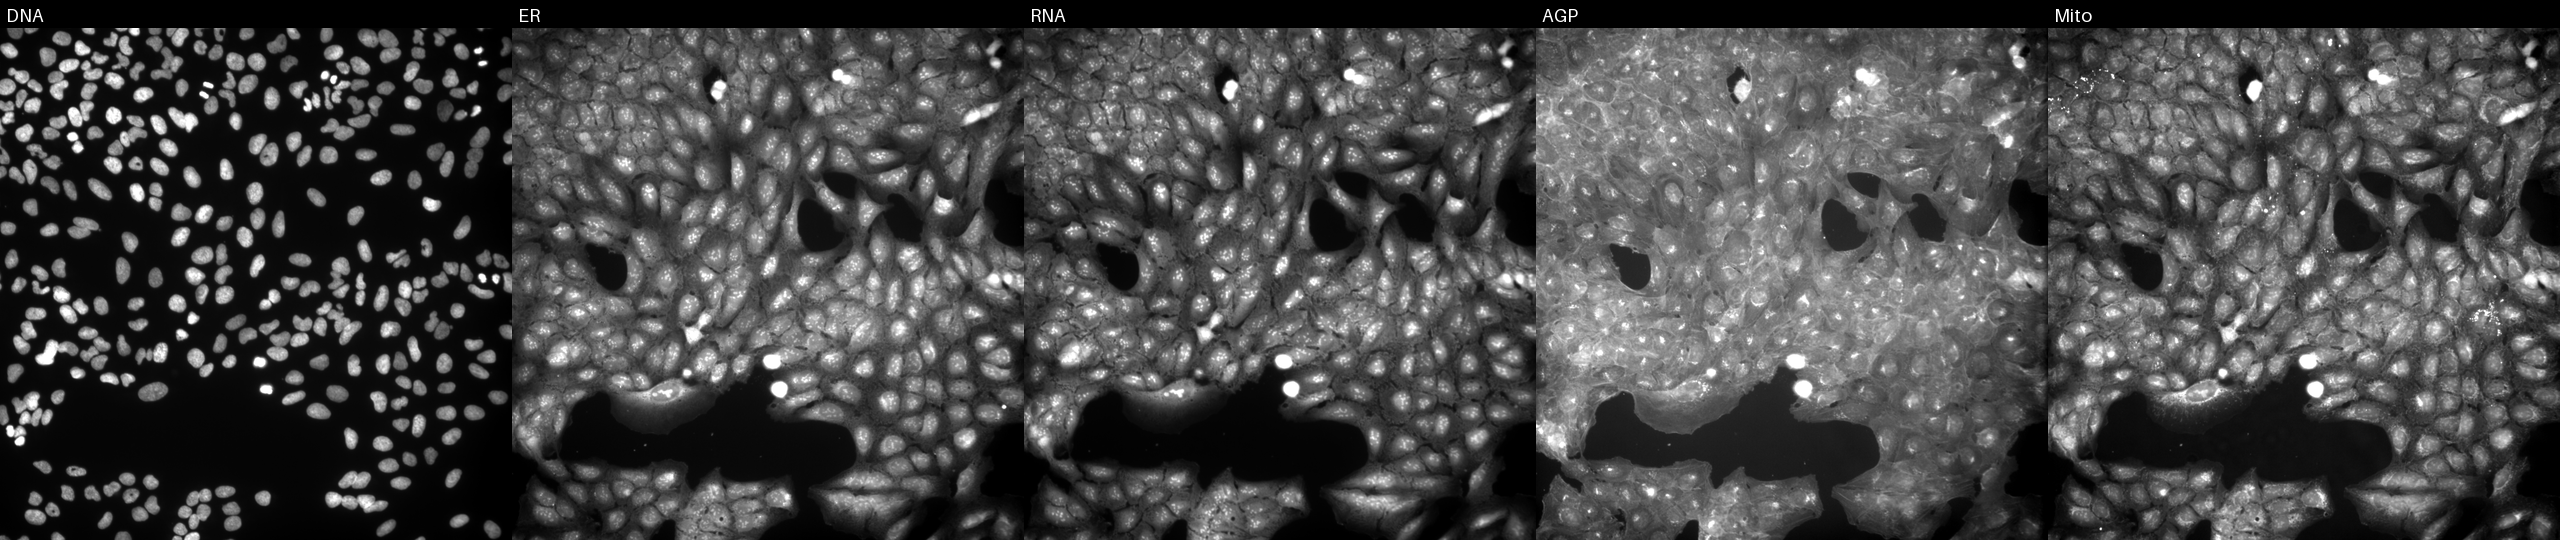
Five-channel Cell Painting image of U2OS cells exposed to a small-molecule compound (InChIKey ZBIZCHSVQKULCF-UHFFFAOYSA-N) [SMILES: O=C(CCCCCN1C(=O)c2cccc([N+](=O)[O-])c2C1=O)Nc1ccccc1F] (JUMP id JCP2022_112254). The five panels, left to right, show Hoechst 33342, concanavalin A, SYTO 14, phalloidin and WGA, MitoTracker.